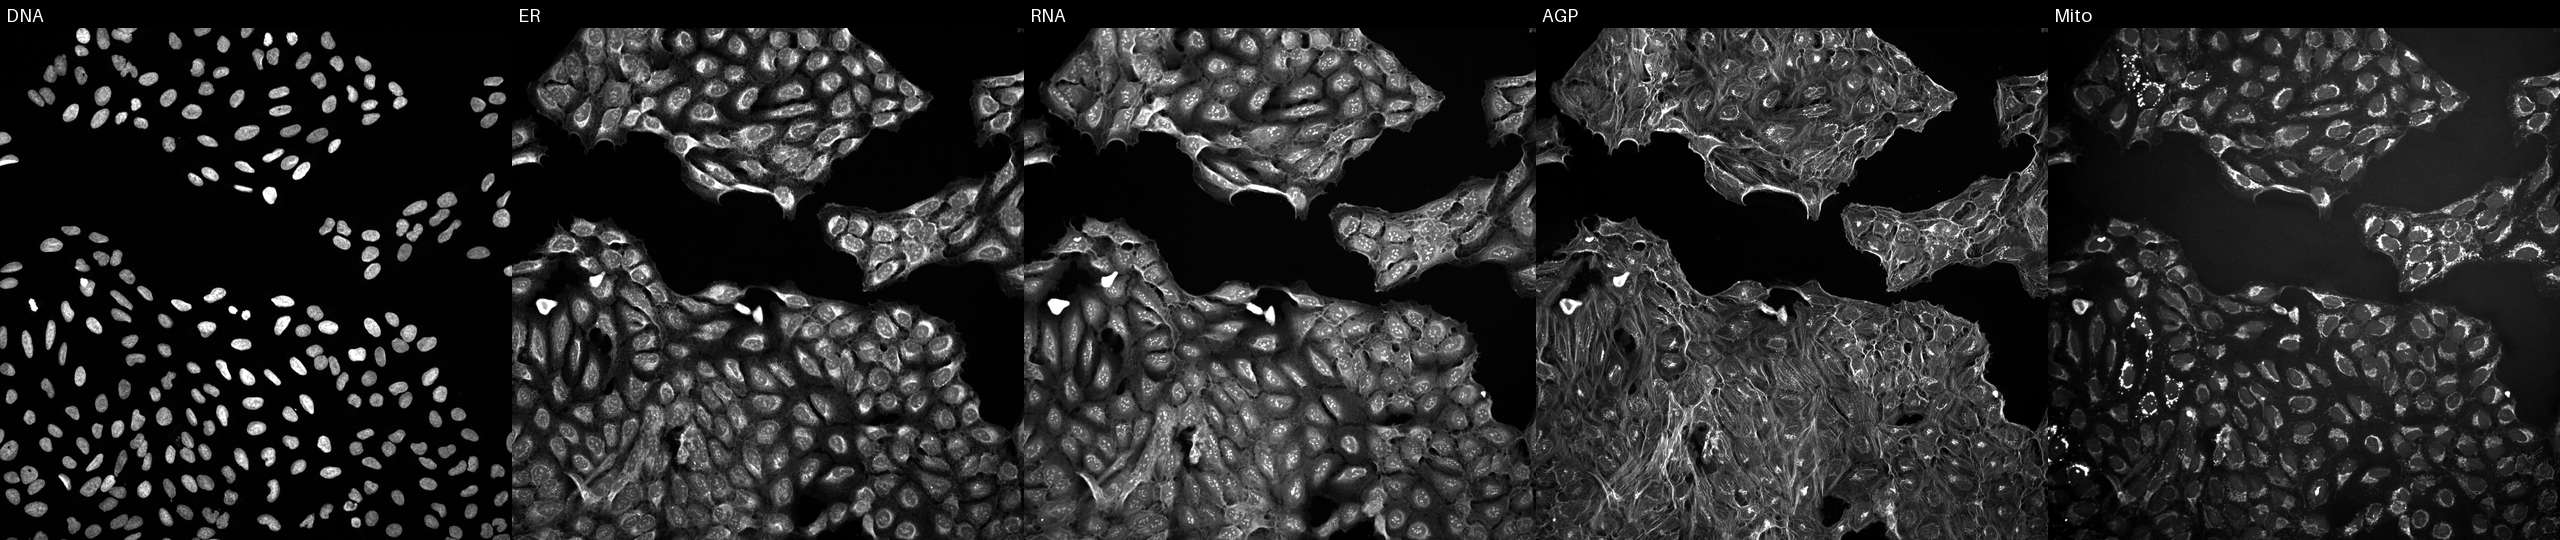
U2OS cells, Cell Painting assay, perturbed with a small-molecule compound (JUMP id JCP2022_042558). Channels (left→right): Hoechst 33342, concanavalin A, SYTO 14, phalloidin and WGA, MitoTracker. Each panel is percentile-stretched 16-bit fluorescence.